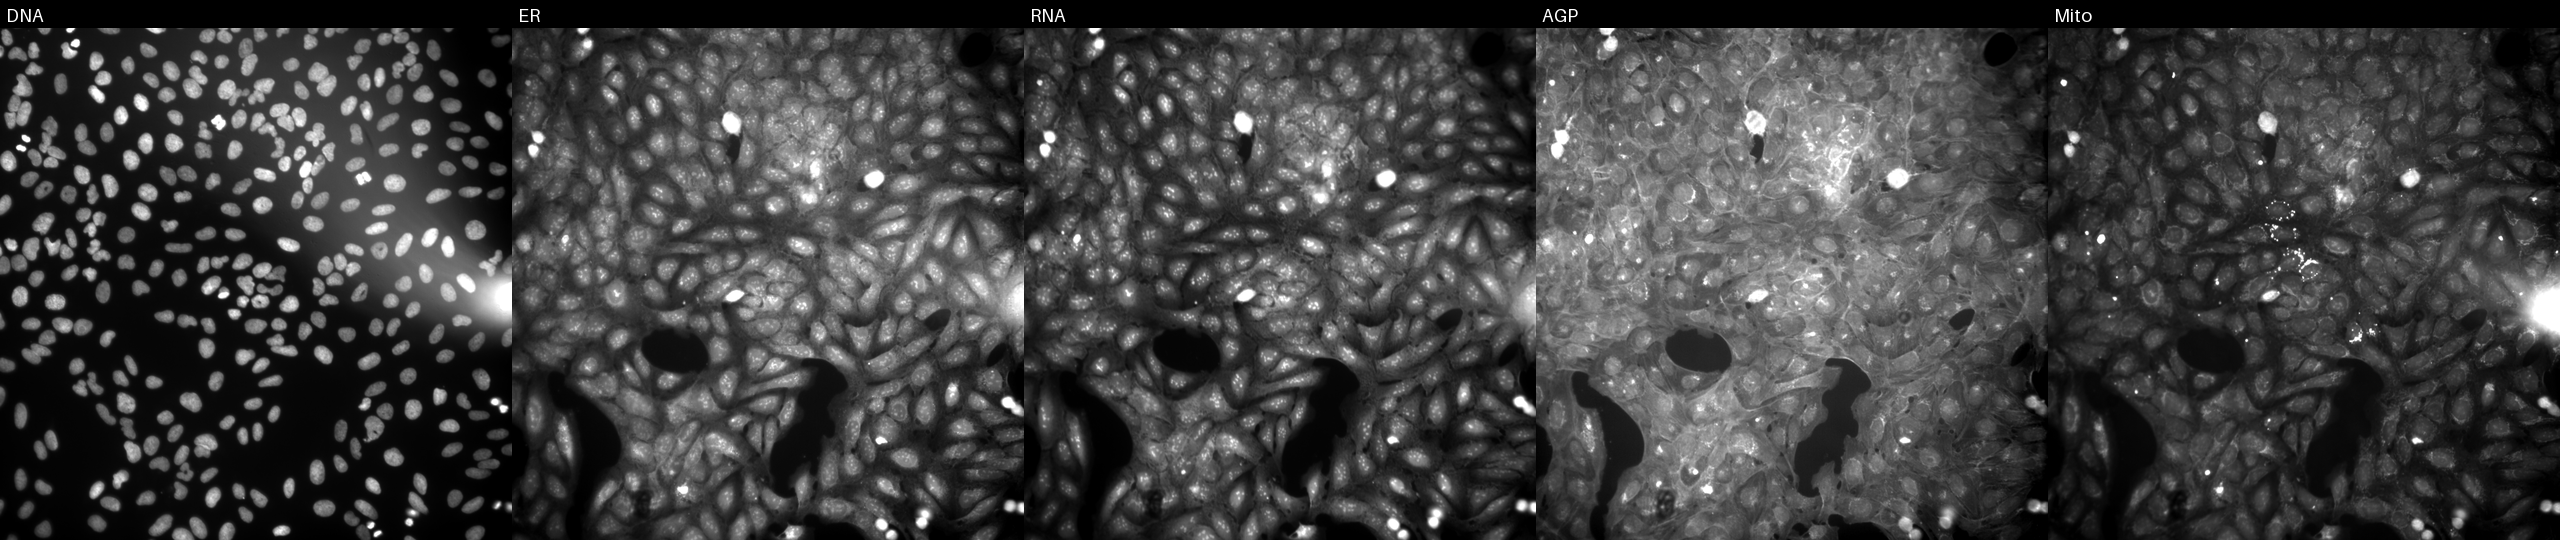
JUMP Cell Painting — COMPOUND plate. U2OS cells exposed to the positive-control compound aloxistatin. Channels (left→right): Hoechst 33342, concanavalin A, SYTO 14, phalloidin and WGA, MitoTracker. Source 9, plate GR00003382, well A48.